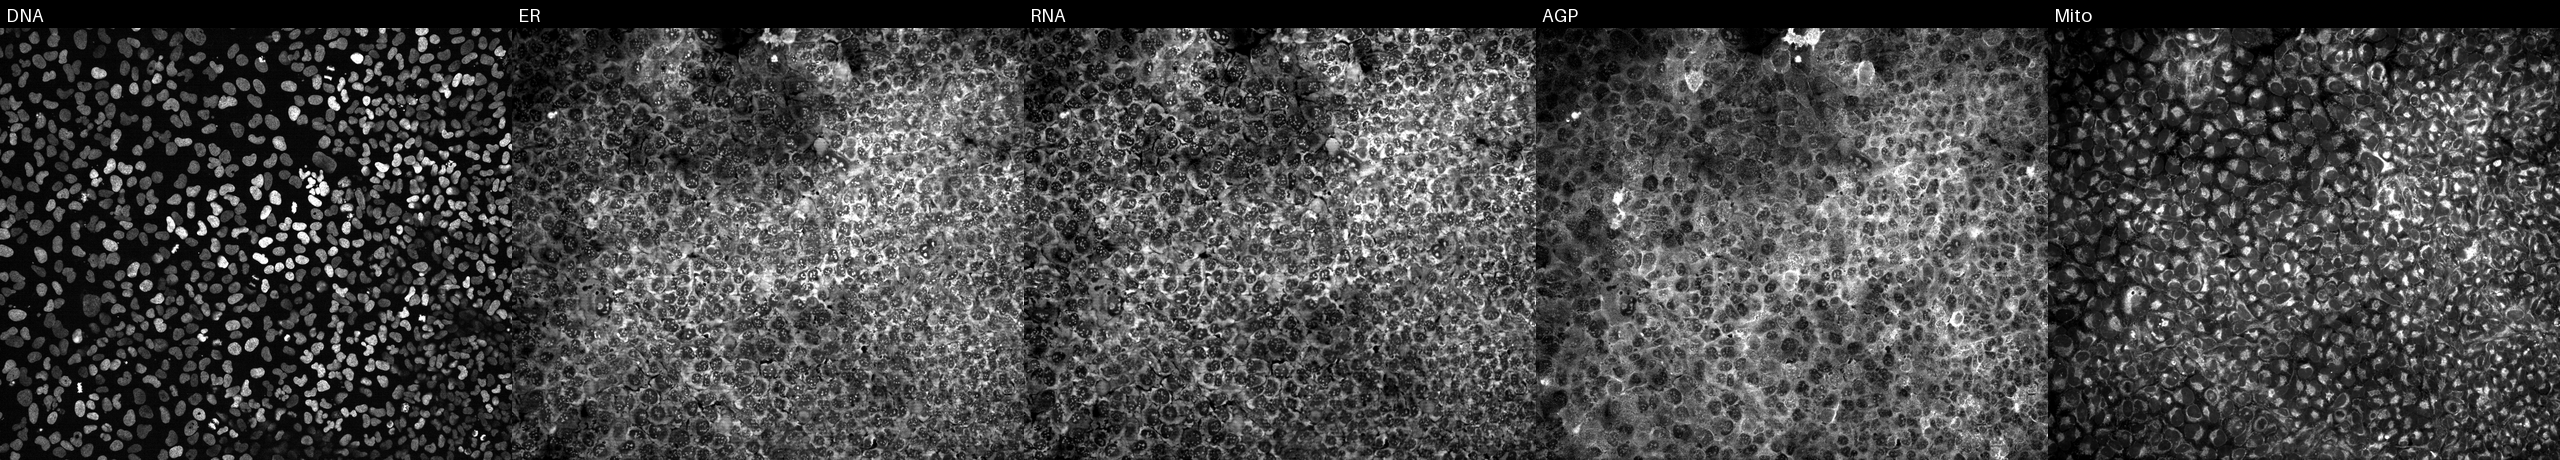
High-content fluorescence microscopy (Cell Painting). Cell line: U2OS. Perturbation: with KIF1B knocked out by CRISPR. The five panels, left to right, show DNA, ER, RNA, AGP, and Mito. Source 13, plate CP-CC9-R4-03, well P15.